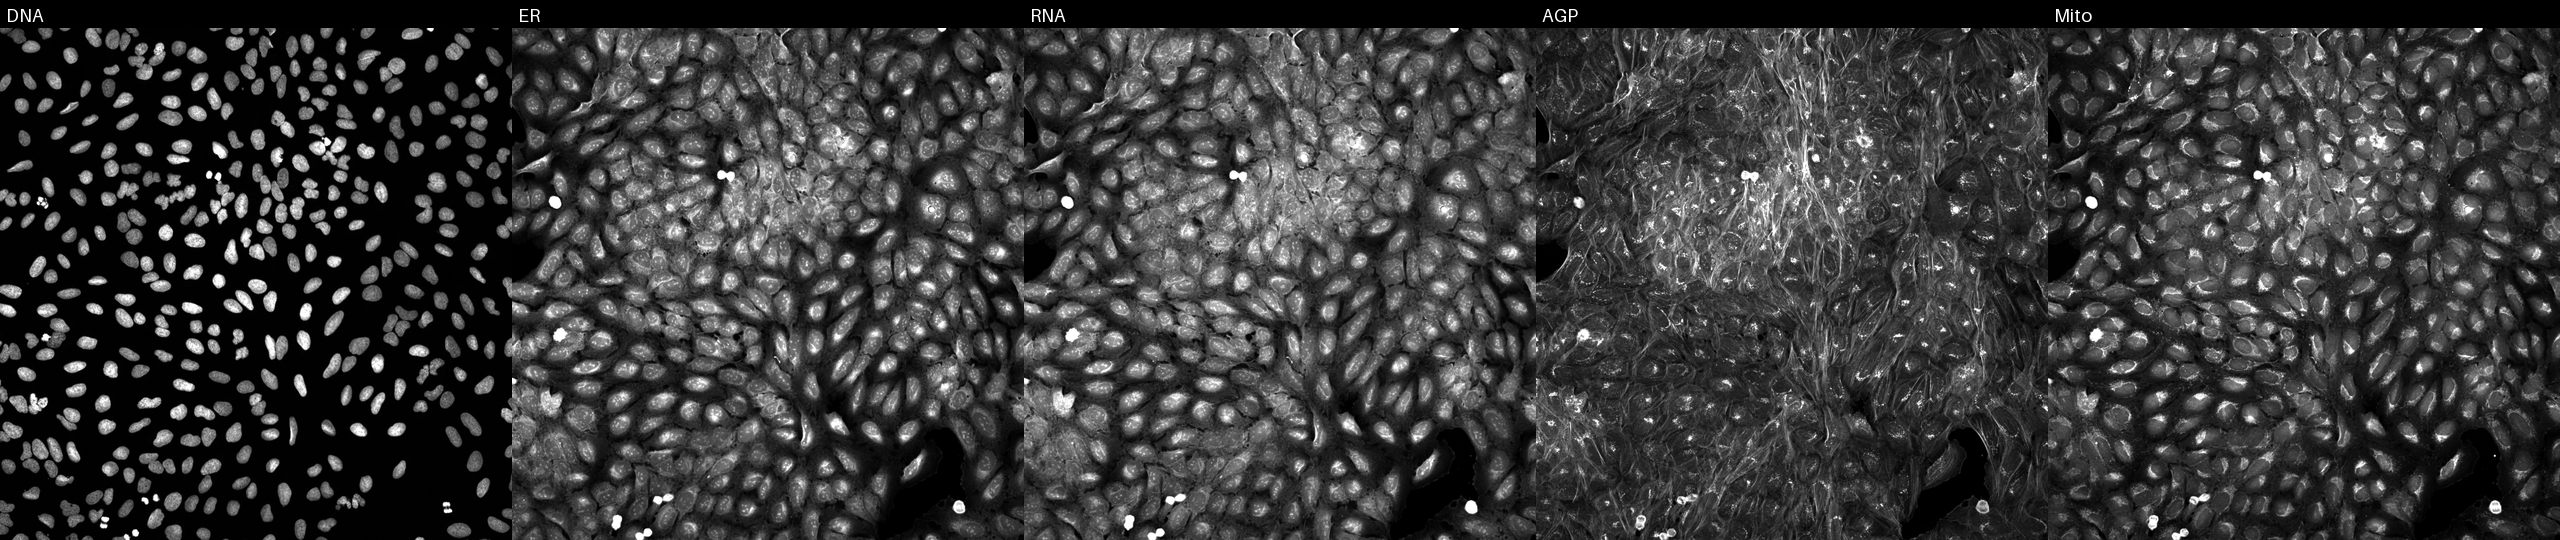
From left to right: DNA, ER, RNA, AGP, and Mito. U2OS osteosarcoma cells treated with DMSO vehicle only (negative control). Cell Painting assay, JUMP-CP dataset.